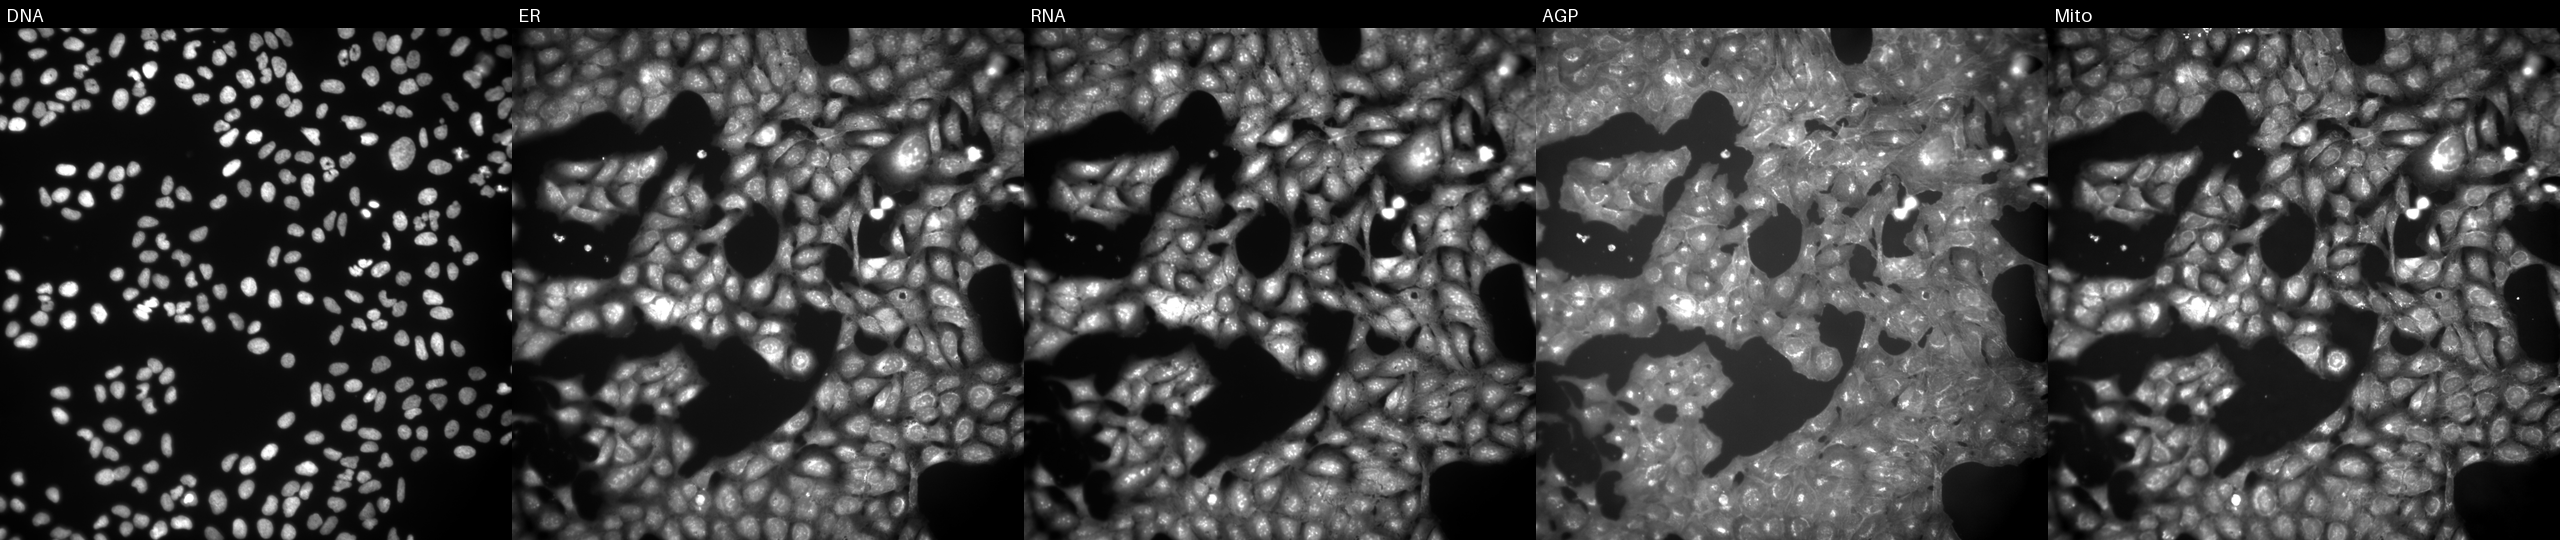
U2OS cells, Cell Painting assay, exposed to the positive-control compound NVS-PAK1-1 (JUMP id JCP2022_064022). Channels (left→right): DNA, ER, RNA, AGP, and Mito. Each panel is percentile-stretched 16-bit fluorescence. Source 9, plate GR00003382, well F48.